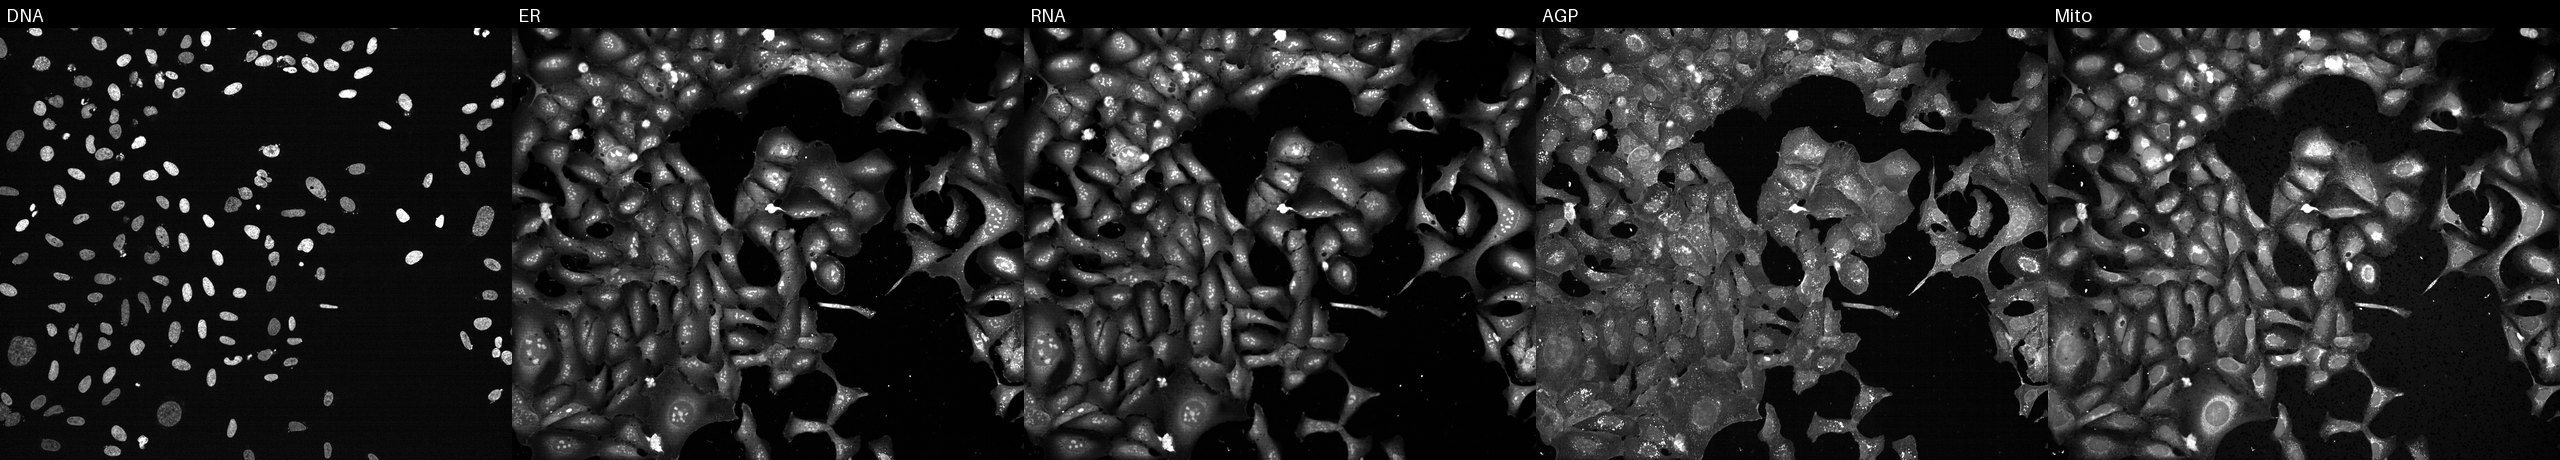
Five-channel Cell Painting image of U2OS cells with MRC2 knocked out by CRISPR (JUMP id JCP2022_804264). From left to right: DNA (nuclei); ER (endoplasmic reticulum); RNA (nucleoli and cytoplasmic RNA); AGP (actin cytoskeleton, Golgi, and plasma membrane); Mito (mitochondria).